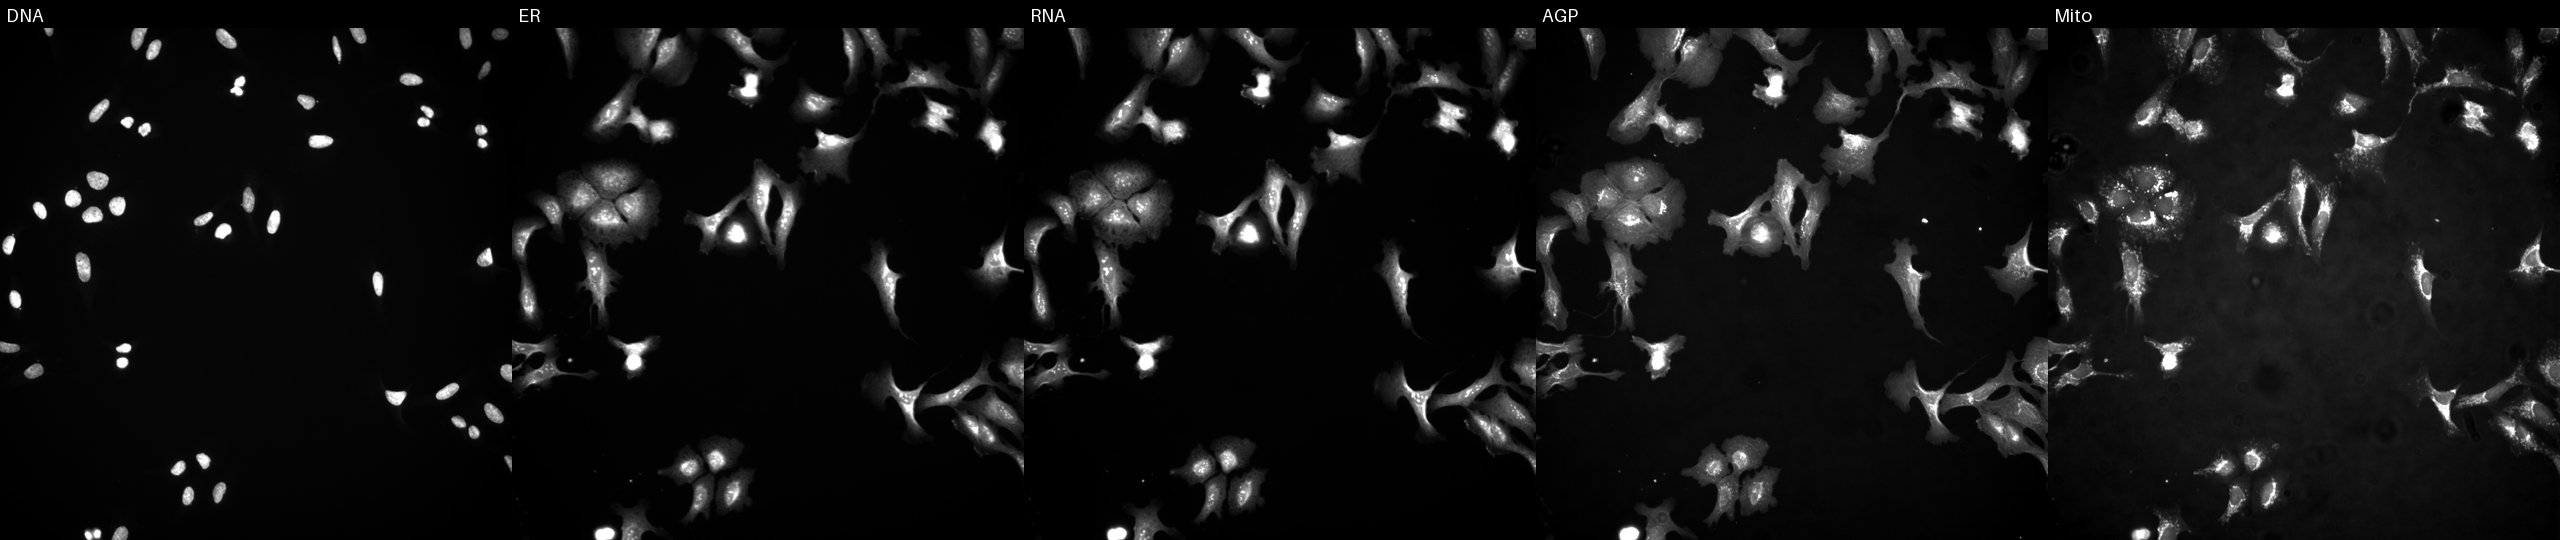
U2OS cells, Cell Painting assay, overexpressing PSD3 via ORF transduction (JUMP id JCP2022_910935). Channels (left→right): Hoechst 33342, concanavalin A, SYTO 14, phalloidin and WGA, MitoTracker. Each panel is percentile-stretched 16-bit fluorescence.